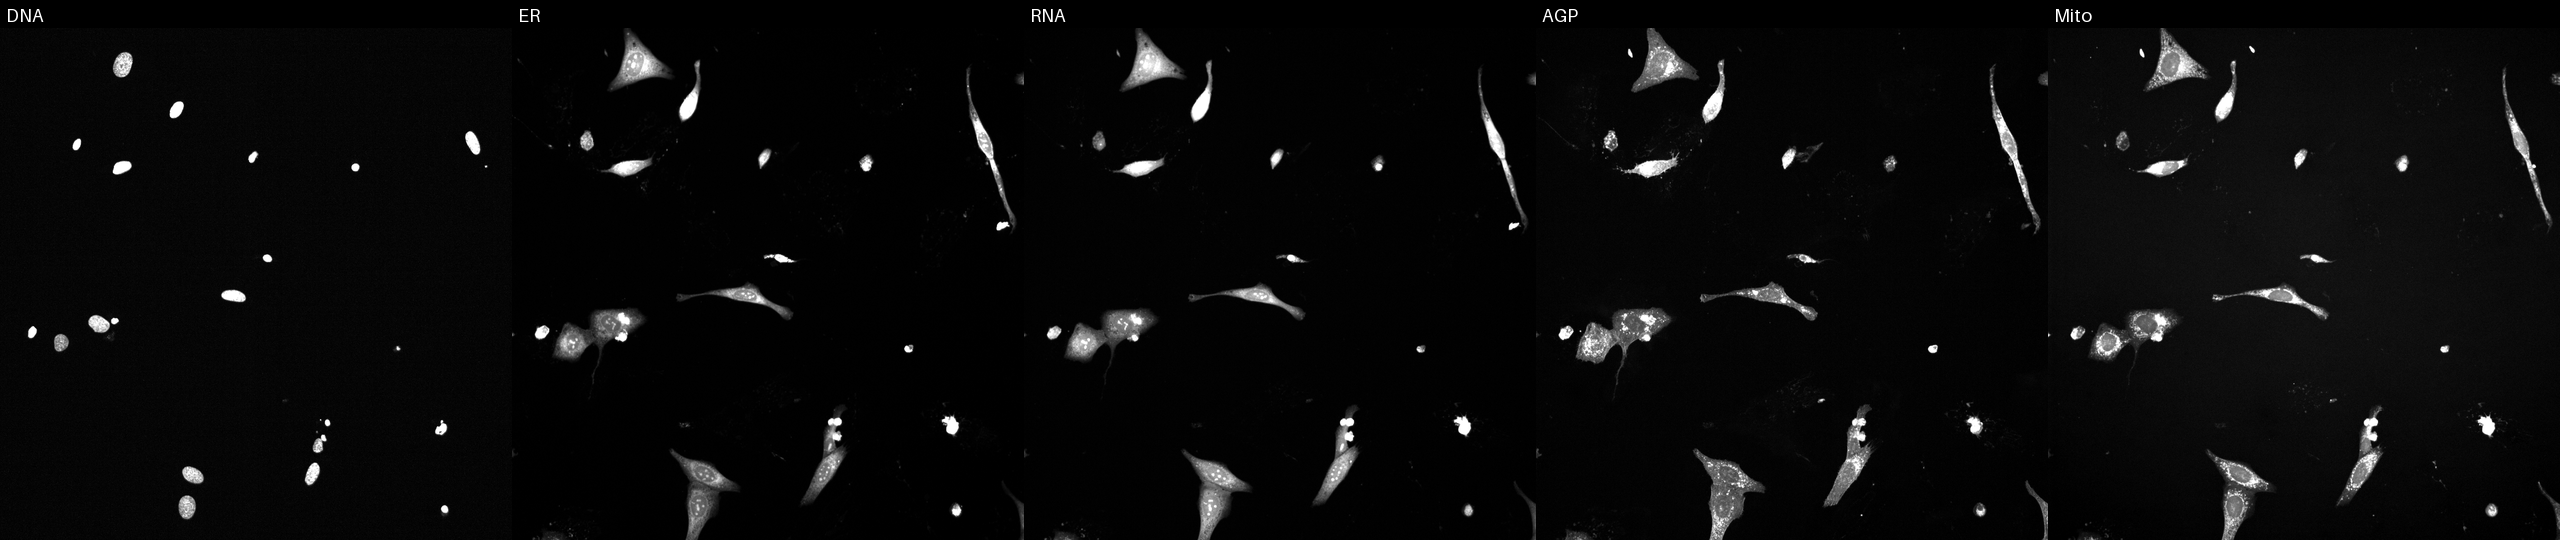
This image strip shows the five Cell Painting channels for a single field of U2OS cells treated with a small-molecule compound (InChIKey BBDGBGOVJPEFBT-UHFFFAOYSA-N). From left to right: Hoechst 33342, concanavalin A, SYTO 14, phalloidin and WGA, MitoTracker. Source 6, plate 110000294901, well I01.